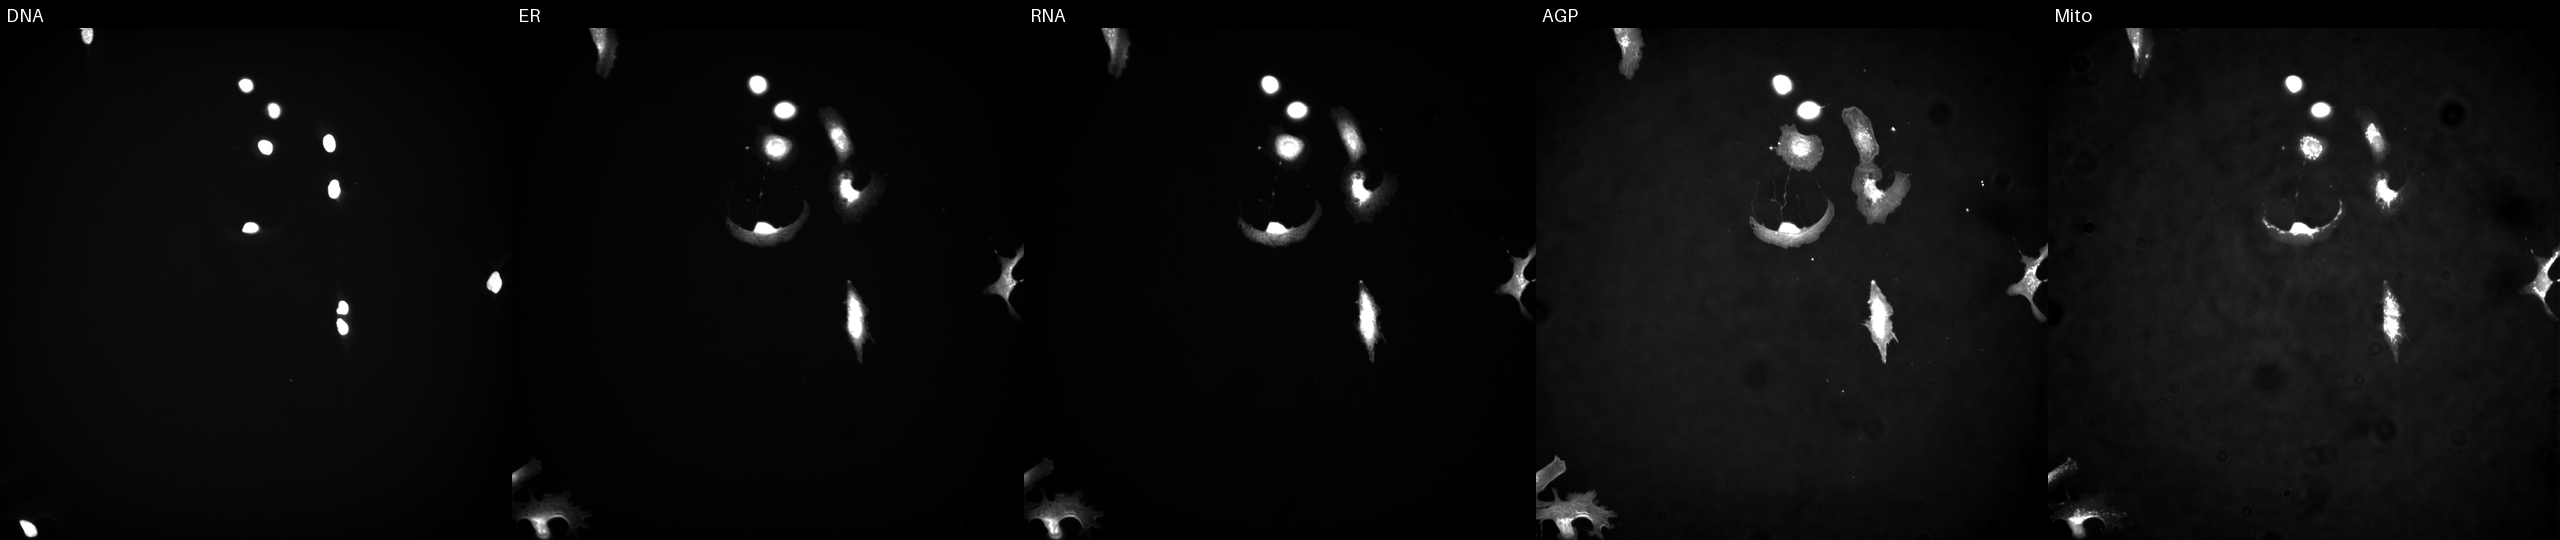
Five-channel Cell Painting image of U2OS cells untreated (empty-well control). From left to right: DNA, ER, RNA, AGP, and Mito. Source 4, plate BR00123945, well M09.